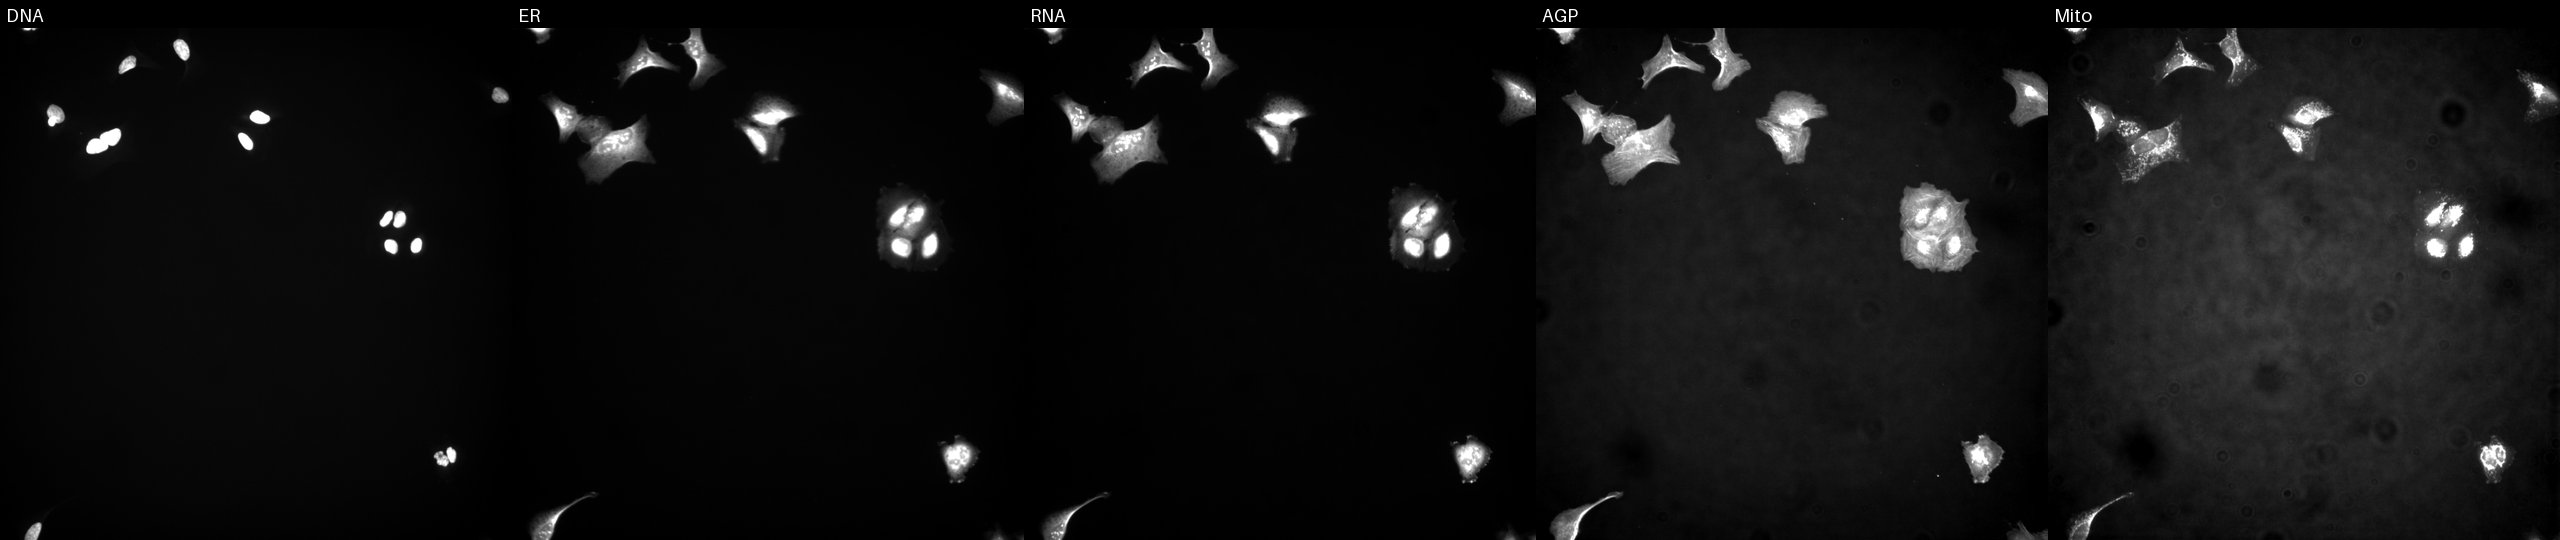
JUMP Cell Painting — ORF plate. U2OS cells expressing LUCIFERASE (ORF negative control) (JUMP id JCP2022_915130). Panels show, left to right, DNA (nuclei); ER (endoplasmic reticulum); RNA (nucleoli and cytoplasmic RNA); AGP (actin cytoskeleton, Golgi, and plasma membrane); Mito (mitochondria).